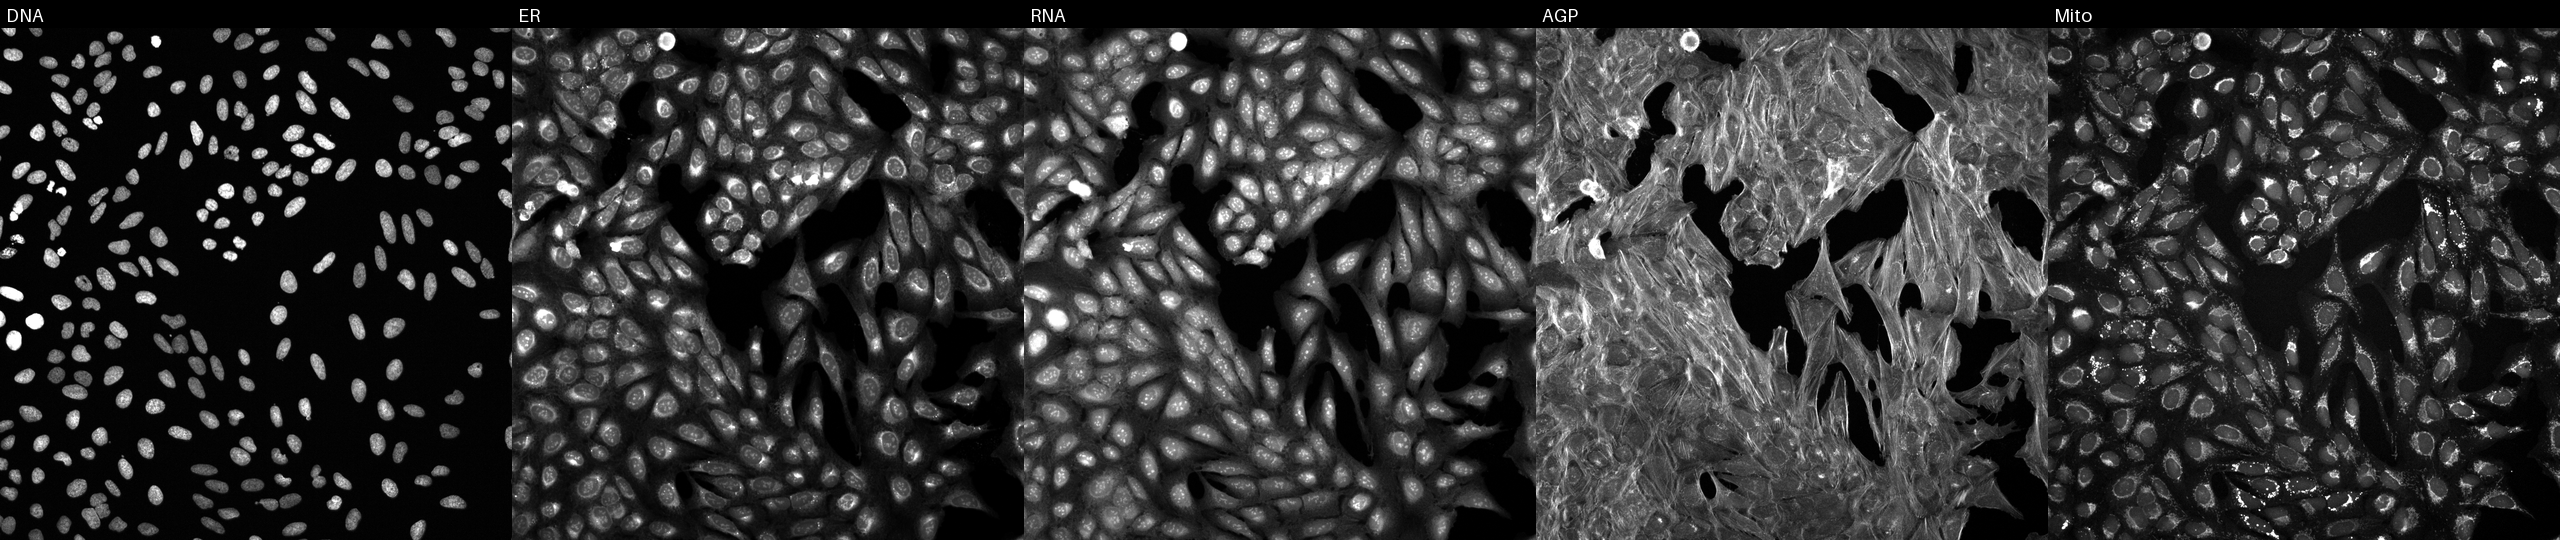
U2OS cells, Cell Painting assay, exposed to a small-molecule compound (InChIKey FMNPKPAEOBMMBJ-UHFFFAOYSA-N) [SMILES: Cc1cccc2nc(CN3CCCCC3c3nc4ccccc4s3)cc(=O)n12]. The five panels, left to right, show Hoechst 33342, concanavalin A, SYTO 14, phalloidin and WGA, MitoTracker. Each panel is percentile-stretched 16-bit fluorescence.